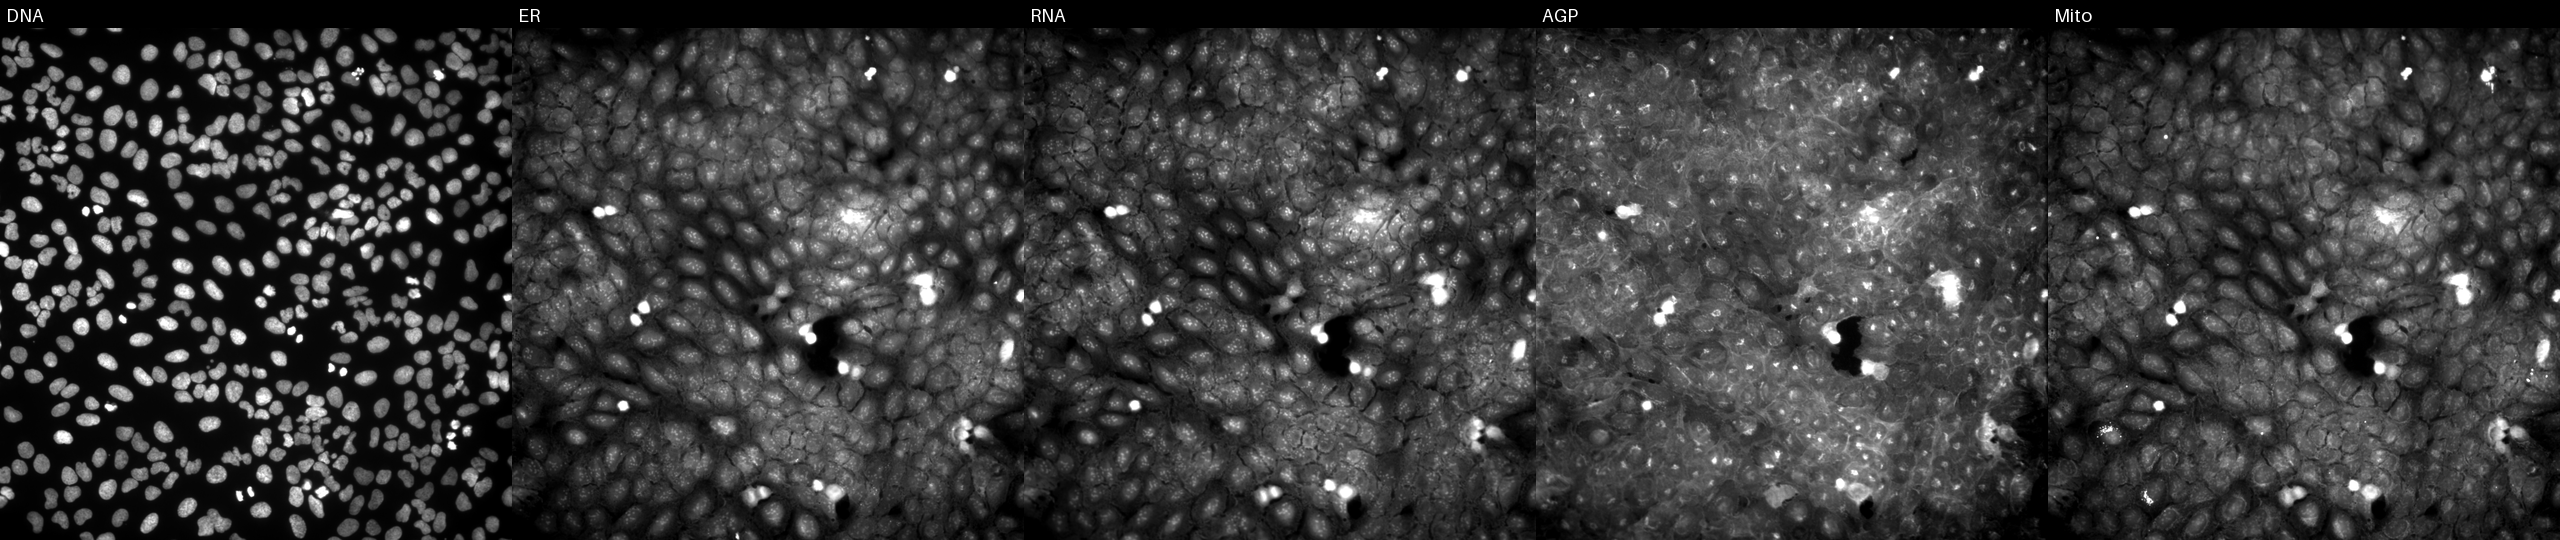
This image strip shows the five Cell Painting channels for a single field of U2OS cells exposed to the positive-control compound quinidine (JUMP id JCP2022_050797). From left to right: DNA (nuclei); ER (endoplasmic reticulum); RNA (nucleoli and cytoplasmic RNA); AGP (actin cytoskeleton, Golgi, and plasma membrane); Mito (mitochondria).